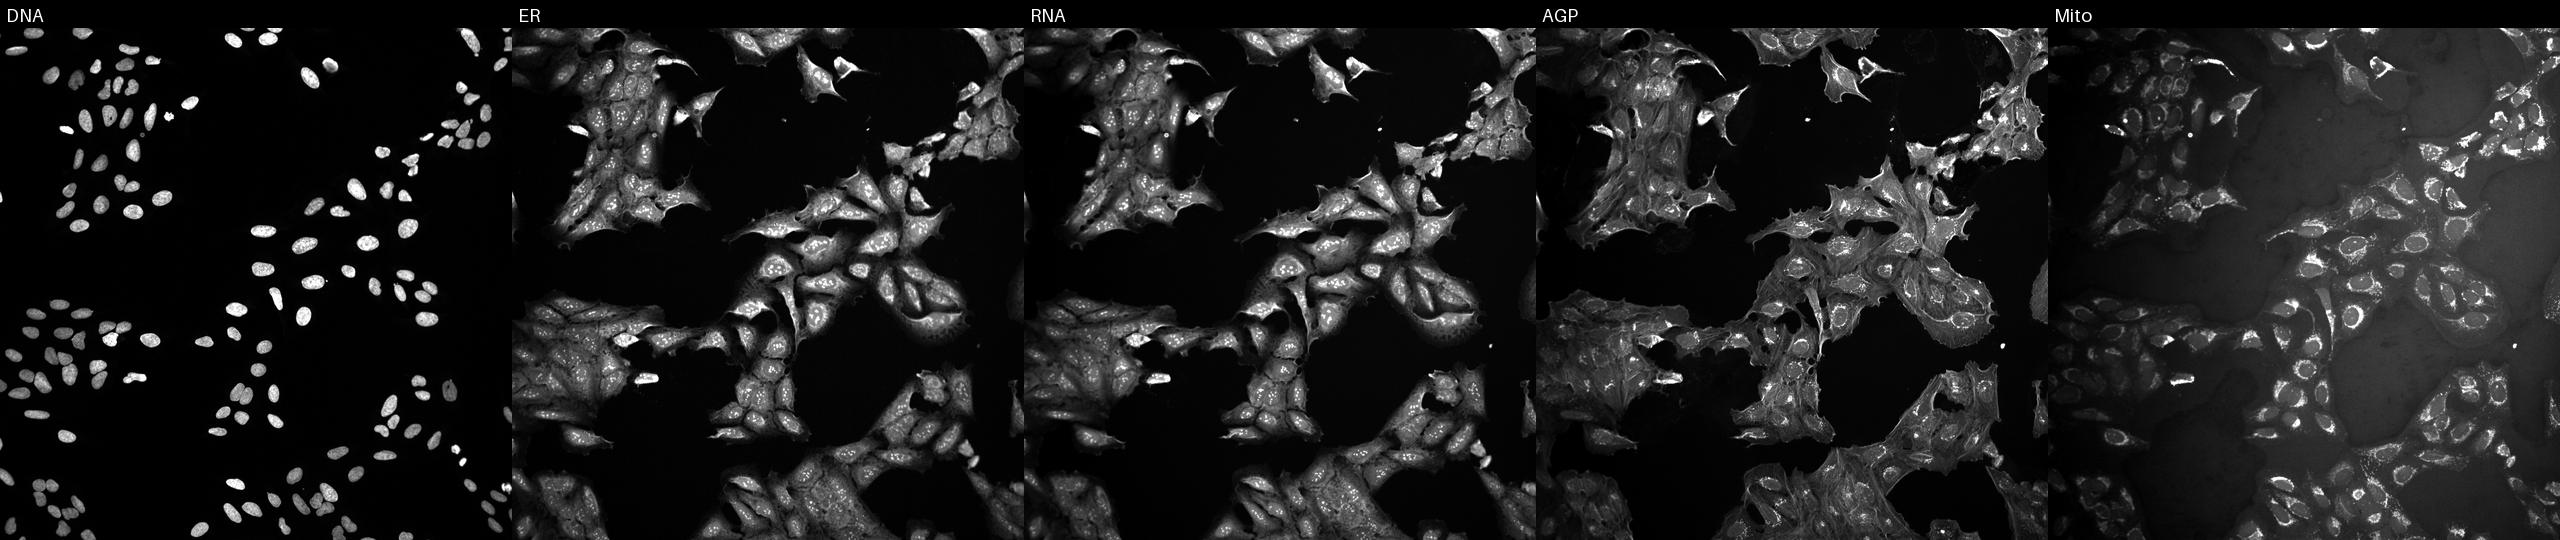
Channels (left→right): DNA, ER, RNA, AGP, and Mito. U2OS osteosarcoma cells exposed to DMSO alone as a negative control (JUMP id JCP2022_033924). Cell Painting assay, JUMP-CP dataset.